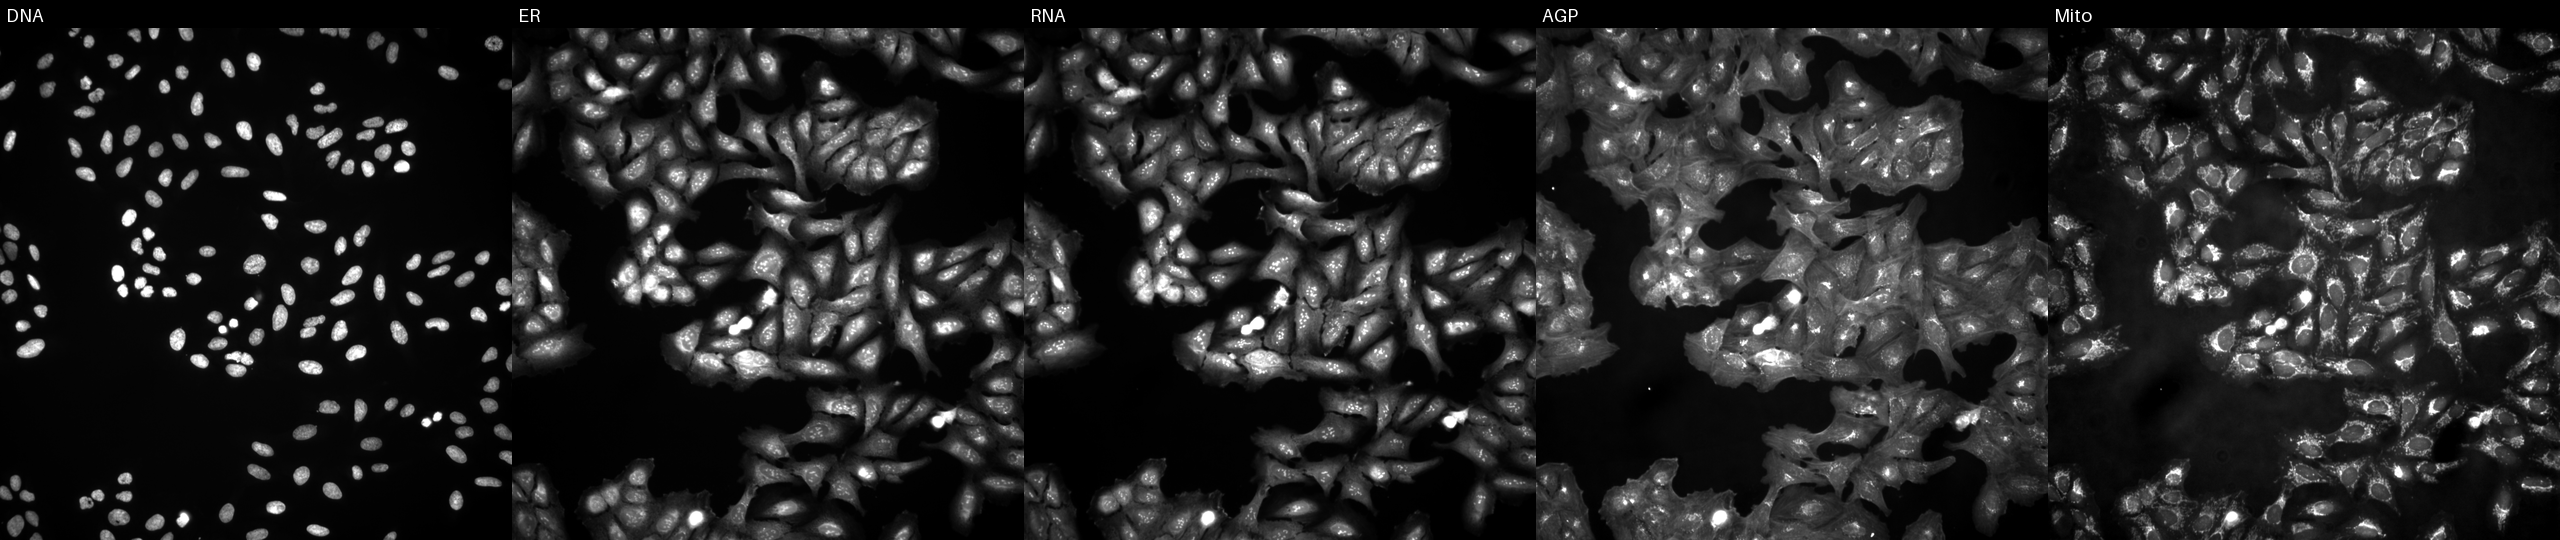
This image strip shows the five Cell Painting channels for a single field of U2OS cells in an empty control well (no perturbation). From left to right: DNA (nuclei); ER (endoplasmic reticulum); RNA (nucleoli and cytoplasmic RNA); AGP (actin cytoskeleton, Golgi, and plasma membrane); Mito (mitochondria).